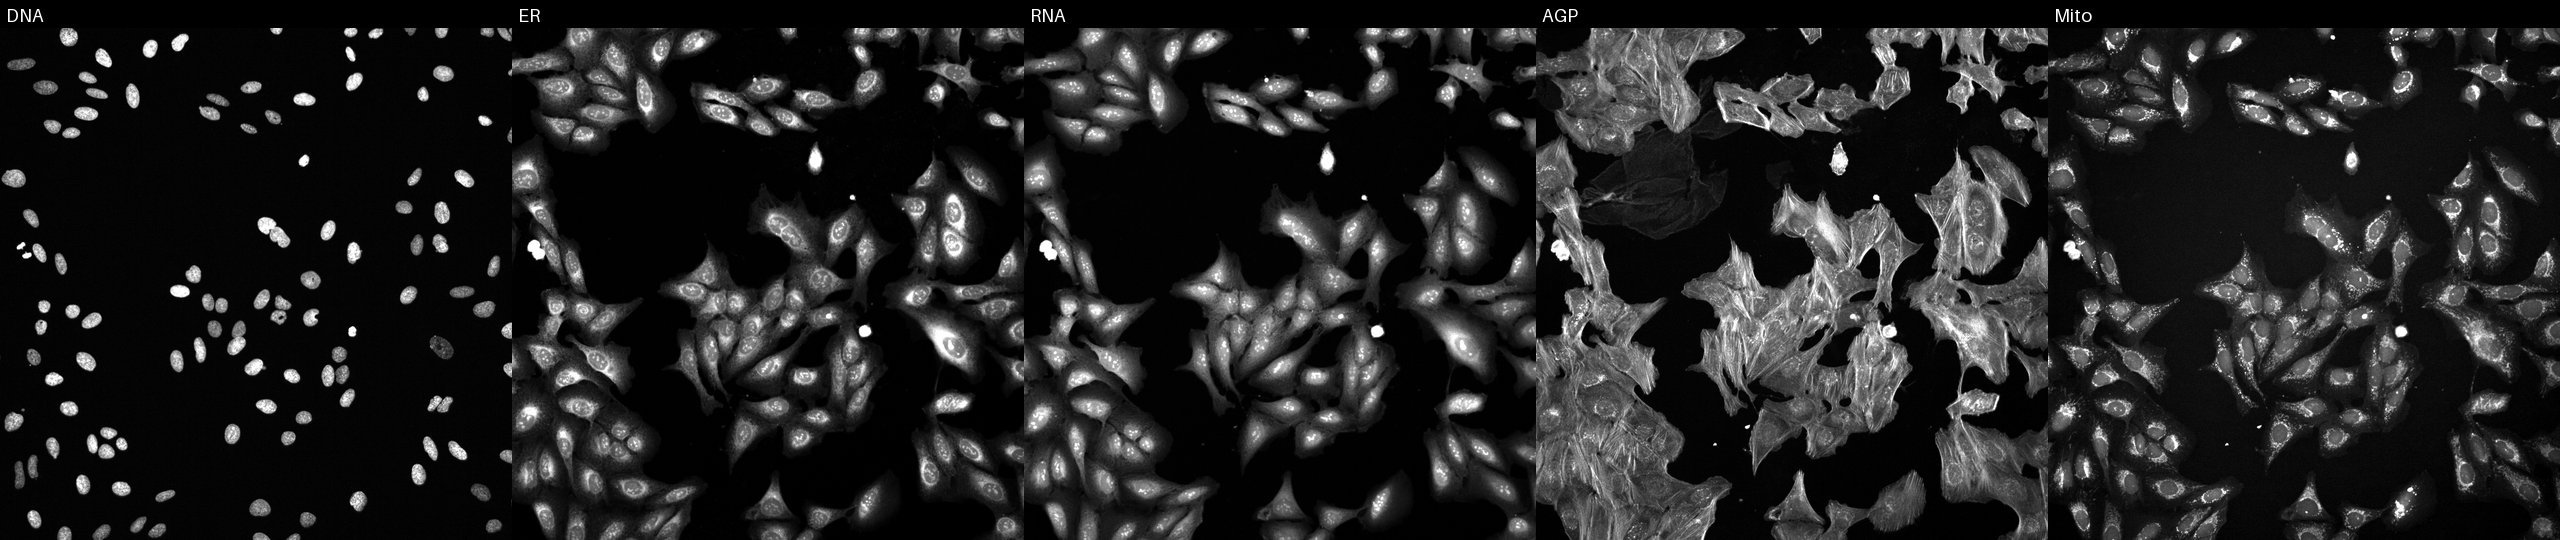
This image strip shows the five Cell Painting channels for a single field of U2OS cells exposed to a small-molecule compound (InChIKey VFOCLPSJGQDGMR-UHFFFAOYSA-N) [SMILES: O=c1c2ccccc2nc(CN2CCOCC2)n1Cc1nc(-c2cccc(F)c2)cs1]. The five panels, left to right, show Hoechst 33342, concanavalin A, SYTO 14, phalloidin and WGA, MitoTracker.